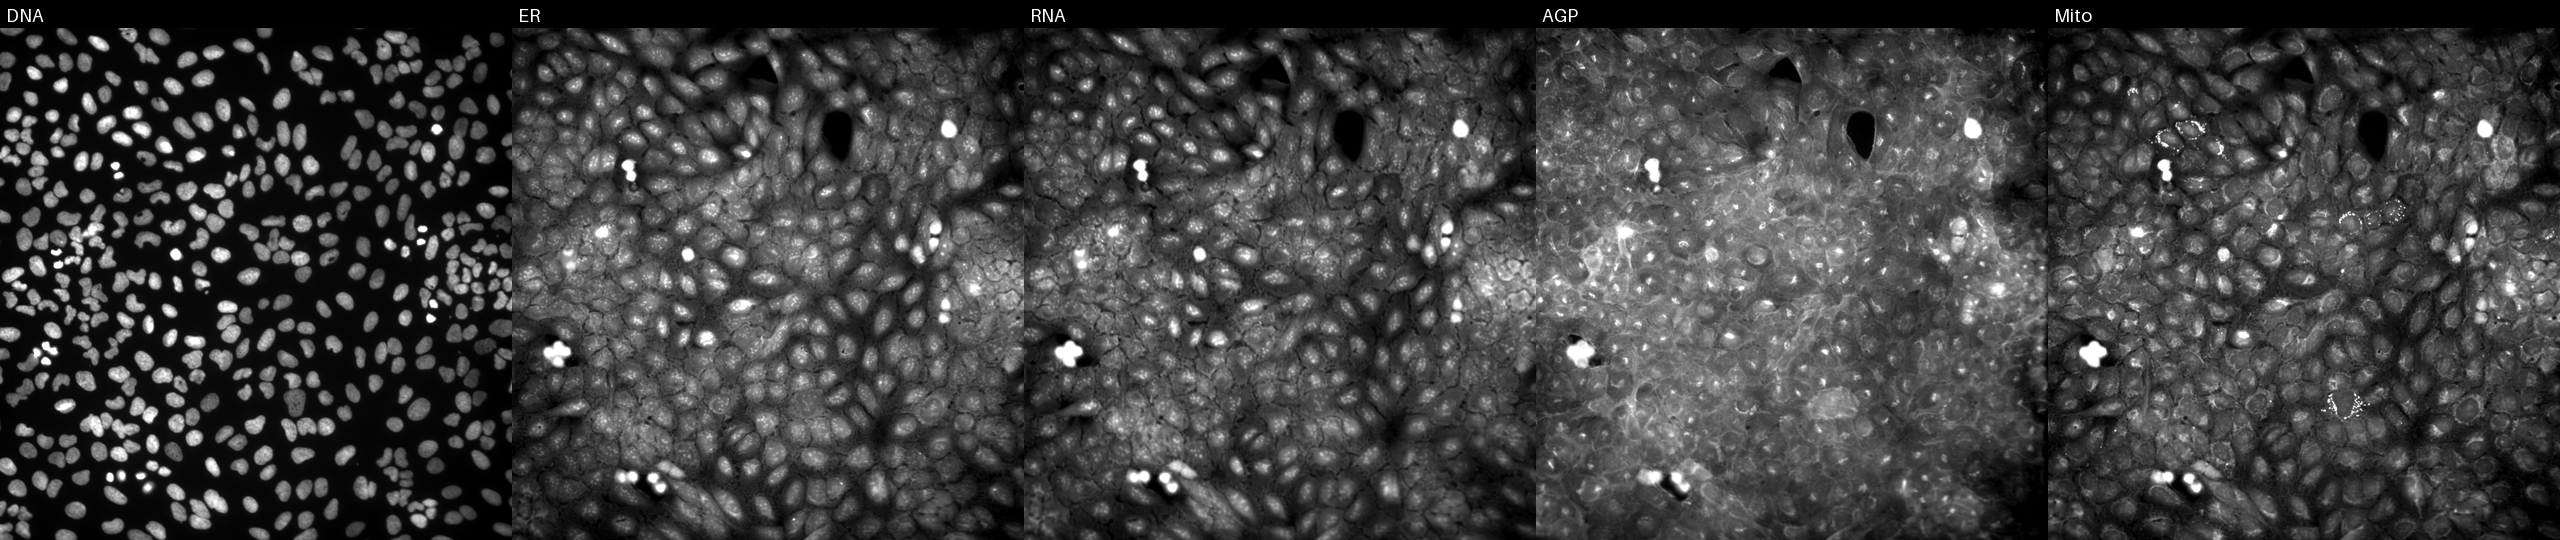
U2OS cells, Cell Painting assay, perturbed with a small-molecule compound. From left to right: DNA (nuclei); ER (endoplasmic reticulum); RNA (nucleoli and cytoplasmic RNA); AGP (actin cytoskeleton, Golgi, and plasma membrane); Mito (mitochondria). Each panel is percentile-stretched 16-bit fluorescence. Source 9, plate GR00003381, well Y29.